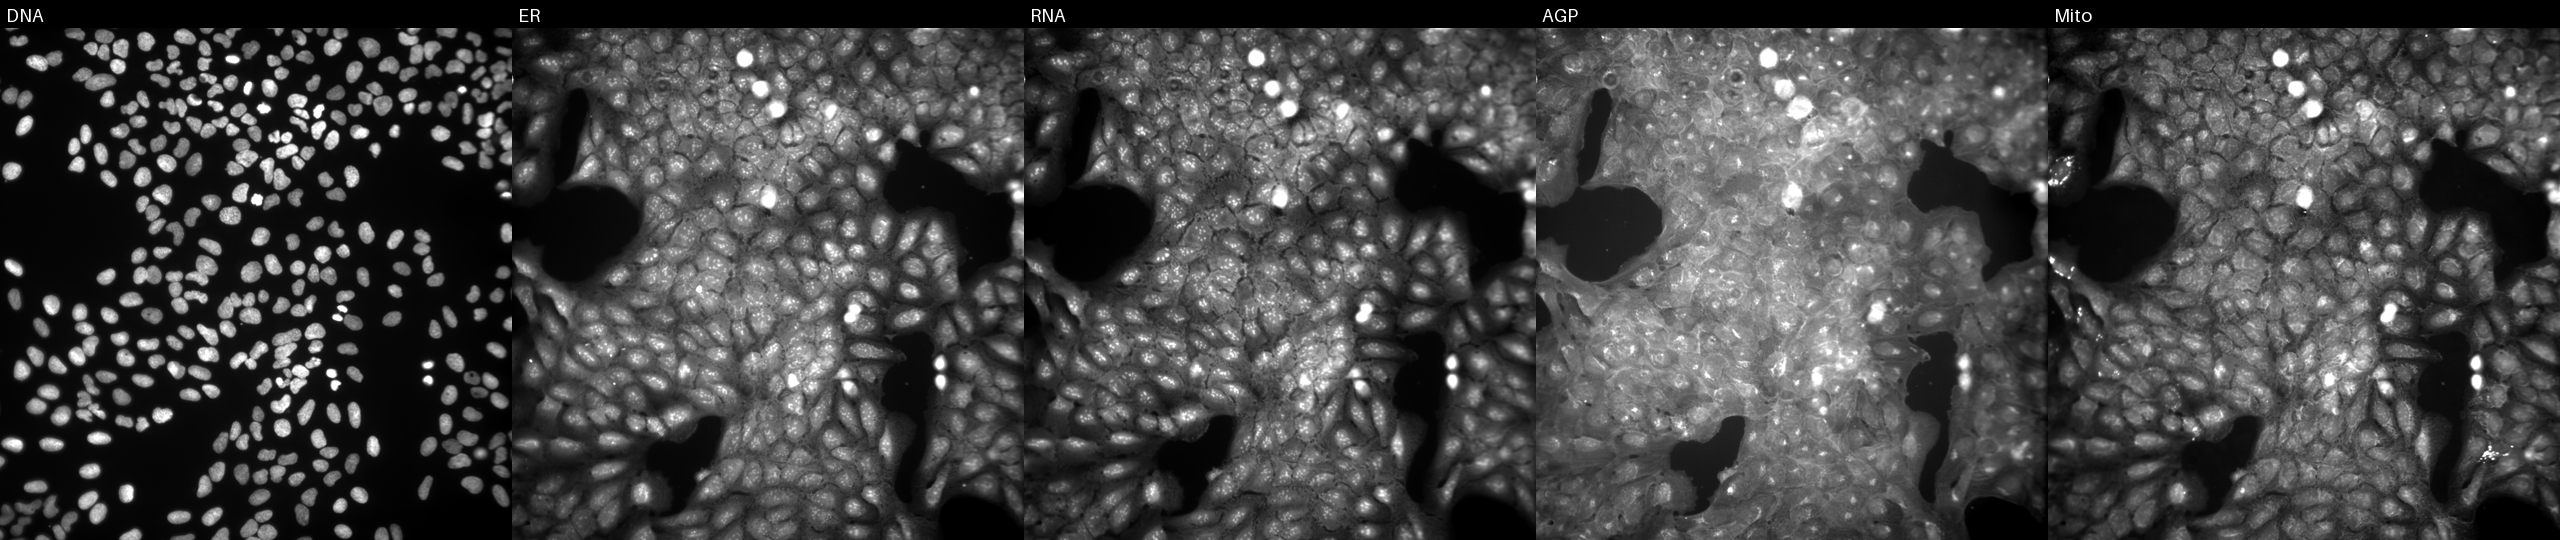
The five panels, left to right, show DNA (nuclei); ER (endoplasmic reticulum); RNA (nucleoli and cytoplasmic RNA); AGP (actin cytoskeleton, Golgi, and plasma membrane); Mito (mitochondria). U2OS osteosarcoma cells treated with a small-molecule compound (InChIKey QCHKQJXUVSJLLB-UHFFFAOYSA-N). Cell Painting assay, JUMP-CP dataset.